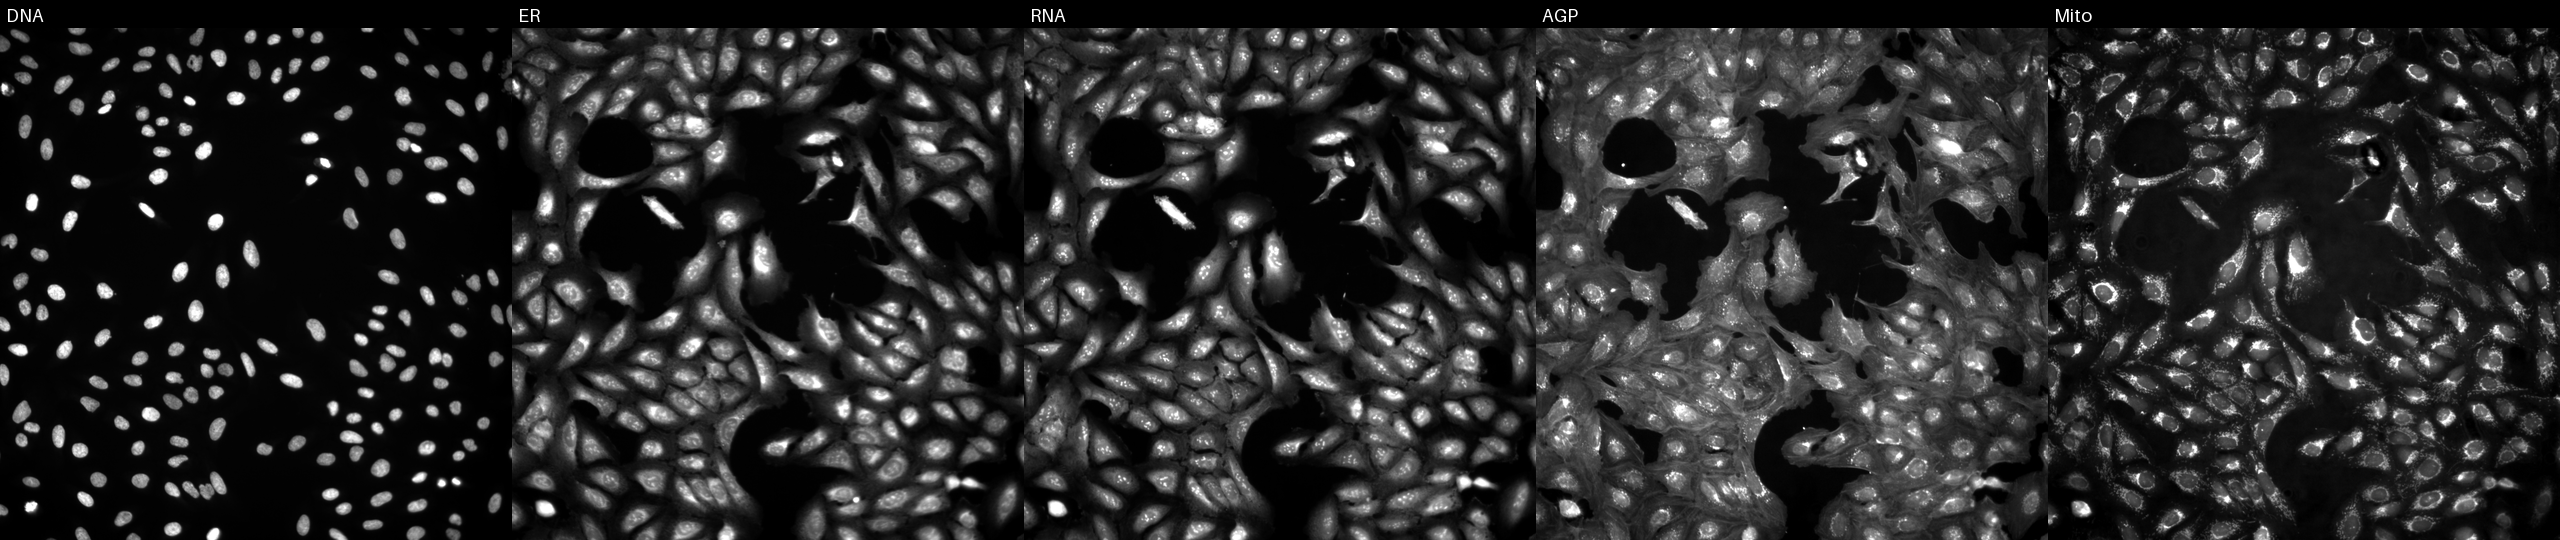
U2OS cells, Cell Painting assay, untreated (empty-well control). From left to right: DNA (nuclei); ER (endoplasmic reticulum); RNA (nucleoli and cytoplasmic RNA); AGP (actin cytoskeleton, Golgi, and plasma membrane); Mito (mitochondria). Each panel is percentile-stretched 16-bit fluorescence. Source 4, plate BR00124793, well O15.